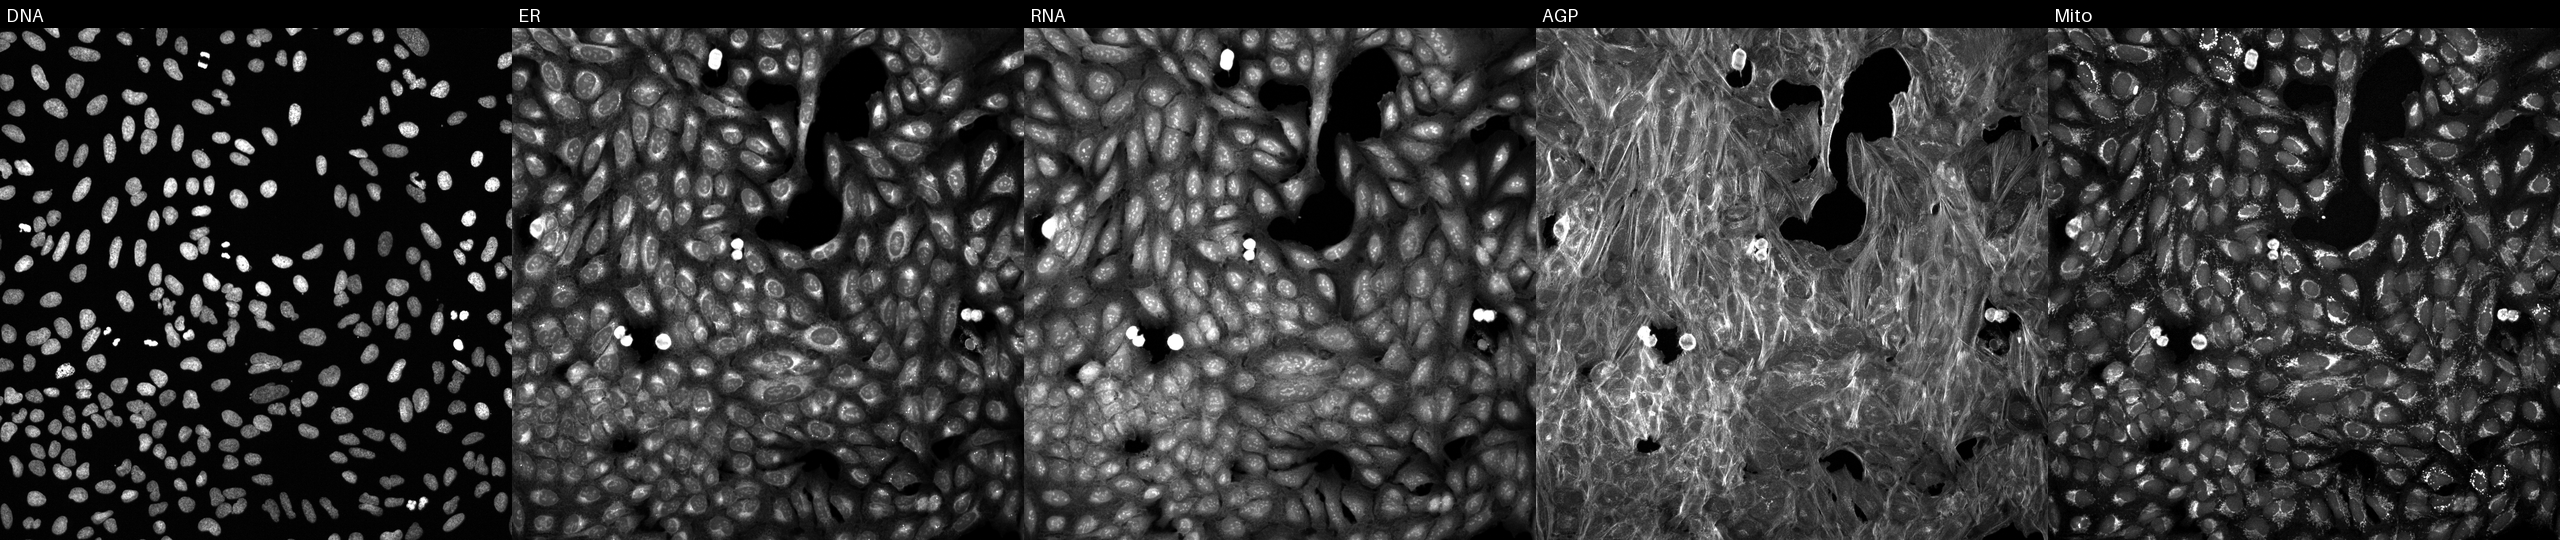
This image strip shows the five Cell Painting channels for a single field of U2OS cells exposed to a small-molecule compound (InChIKey KFAKESMKRPNZTM-UHFFFAOYSA-N) (JUMP id JCP2022_044197). The five panels, left to right, show DNA, ER, RNA, AGP, and Mito. Source 6, plate 110000293093, well C23.